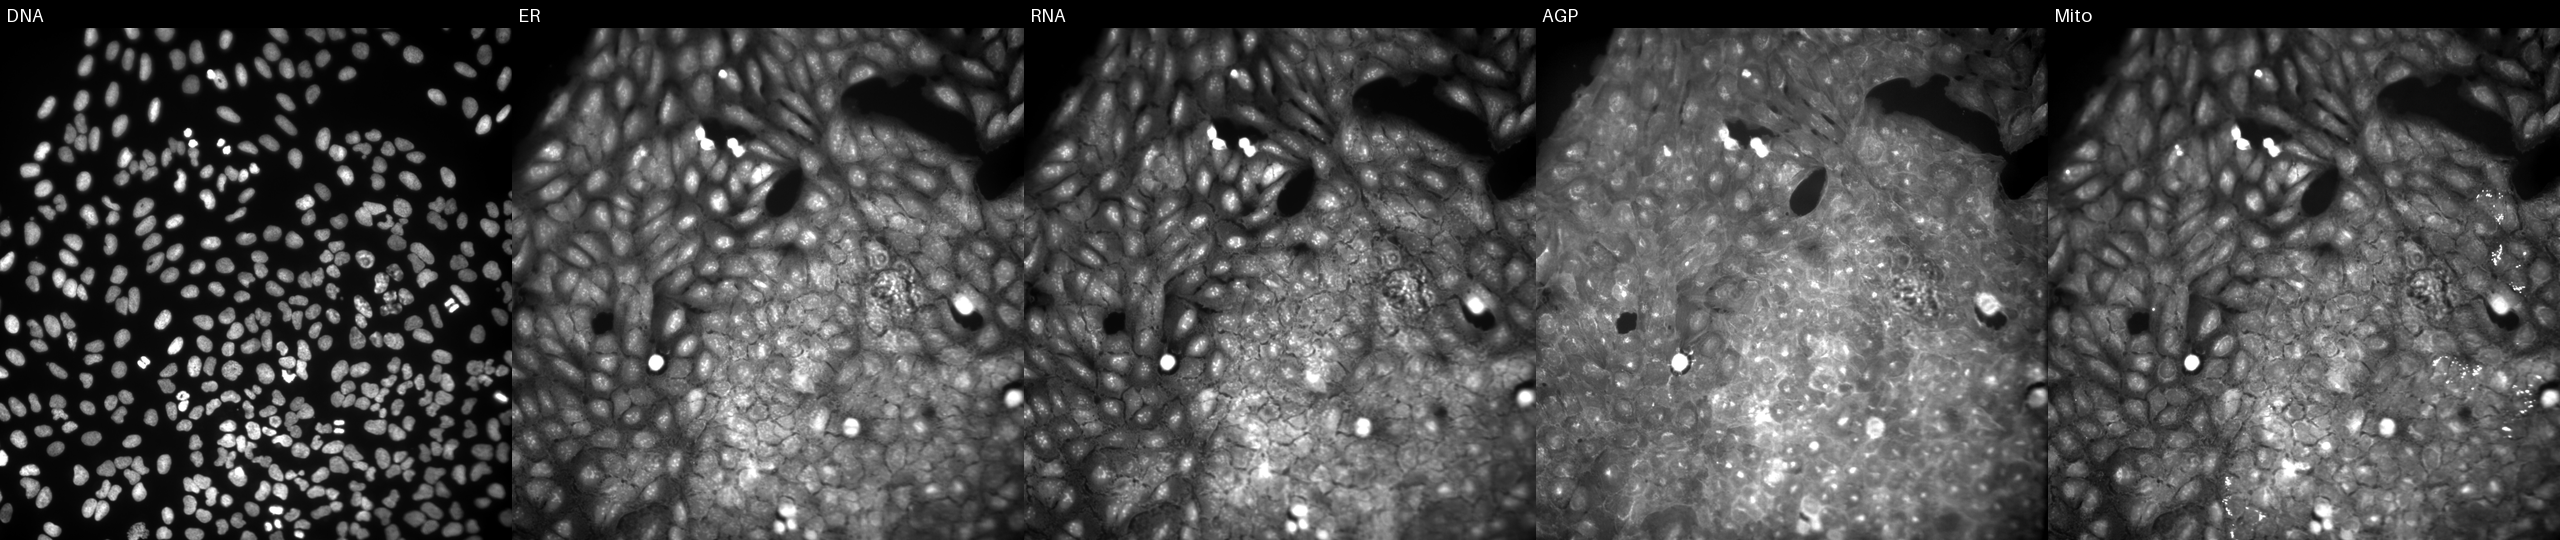
U2OS cells, Cell Painting assay, perturbed with a small-molecule compound (InChIKey QNFGFJQLGPBPJR-UHFFFAOYSA-N). Channels (left→right): Hoechst 33342, concanavalin A, SYTO 14, phalloidin and WGA, MitoTracker. Each panel is percentile-stretched 16-bit fluorescence.